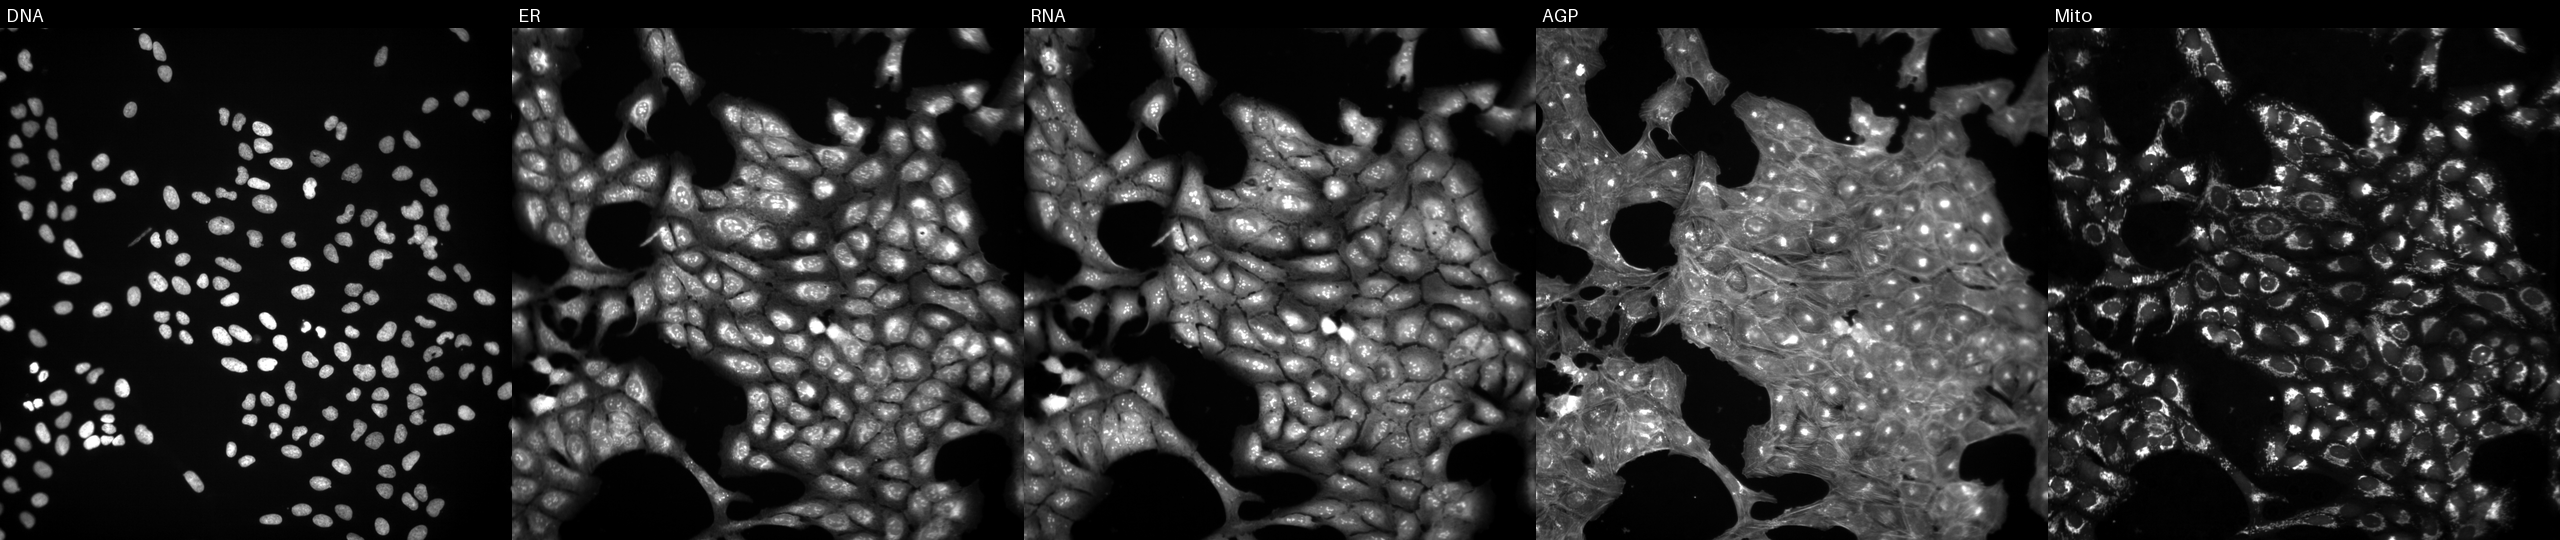
This image strip shows the five Cell Painting channels for a single field of U2OS cells treated with a small-molecule compound (InChIKey ZJVFLBOZORBYFE-UHFFFAOYSA-N). Channels (left→right): DNA, ER, RNA, AGP, and Mito.